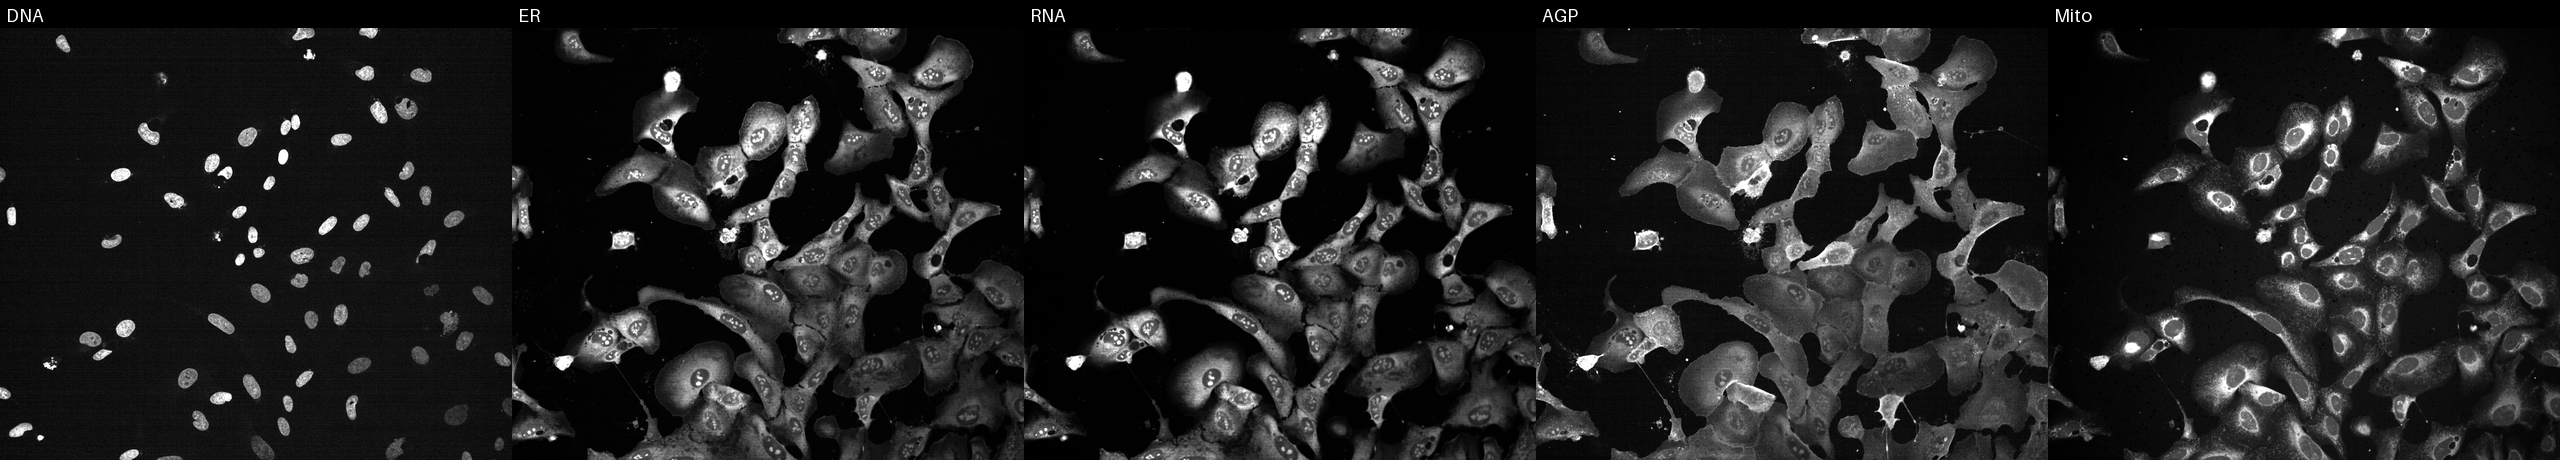
U2OS cells, Cell Painting assay, with RRM2 knocked out by CRISPR (JUMP id JCP2022_806130). The five panels, left to right, show DNA (nuclei); ER (endoplasmic reticulum); RNA (nucleoli and cytoplasmic RNA); AGP (actin cytoskeleton, Golgi, and plasma membrane); Mito (mitochondria). Each panel is percentile-stretched 16-bit fluorescence. Source 13, plate CP-CC9-R2-02, well M20.